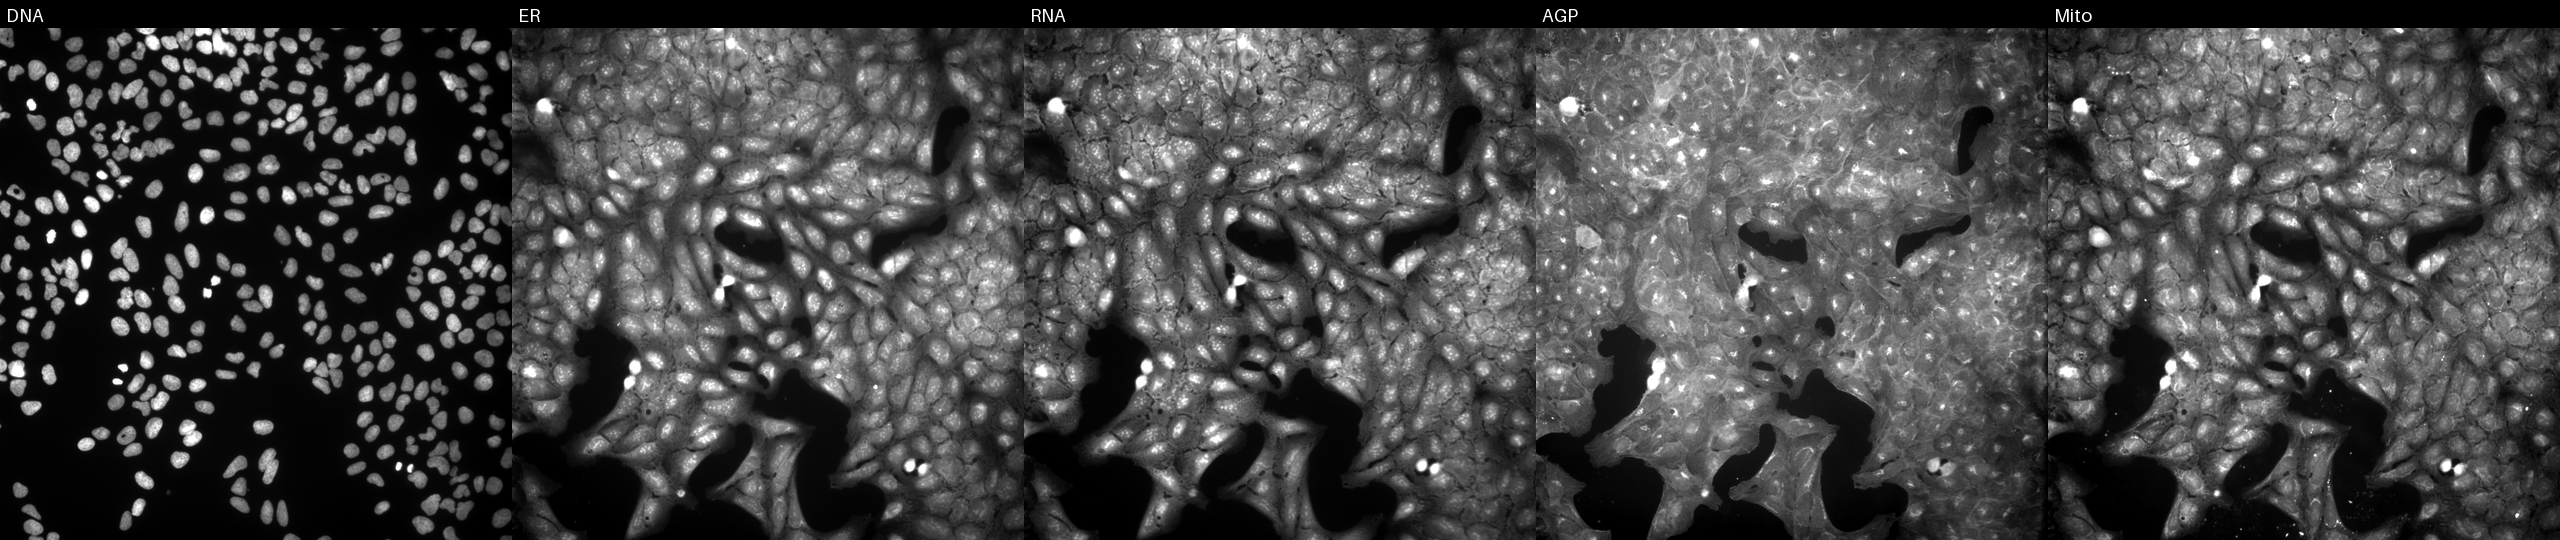
Five-channel Cell Painting image of U2OS cells treated with a small-molecule compound (JUMP id JCP2022_066421). From left to right: DNA, ER, RNA, AGP, and Mito.